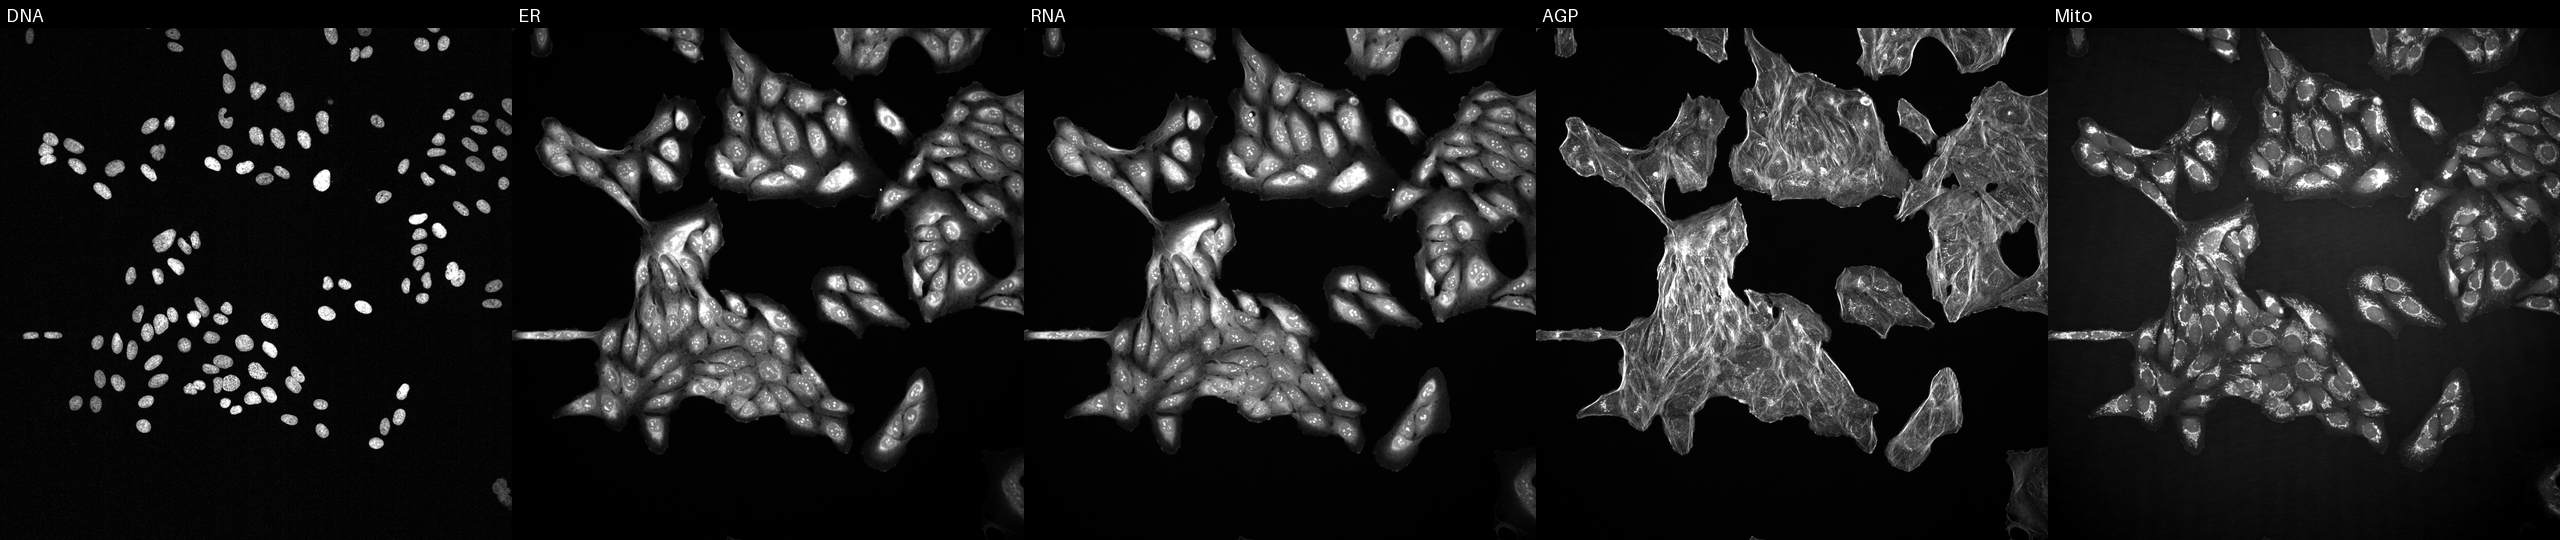
JUMP Cell Painting — TARGET2 plate. U2OS cells exposed to a small-molecule compound (JUMP id JCP2022_068634). Channels (left→right): DNA (nuclei); ER (endoplasmic reticulum); RNA (nucleoli and cytoplasmic RNA); AGP (actin cytoskeleton, Golgi, and plasma membrane); Mito (mitochondria).